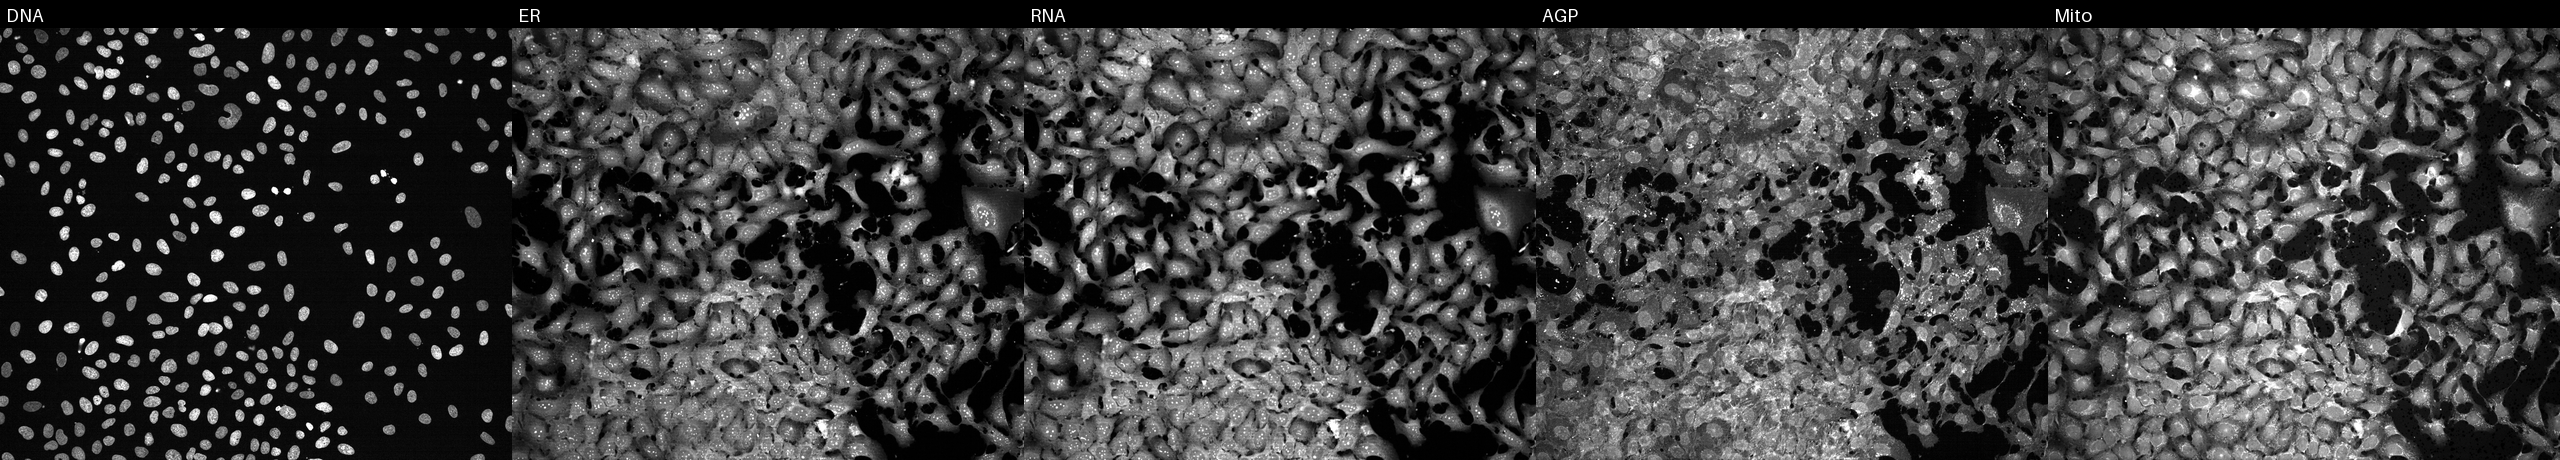
JUMP Cell Painting — CRISPR plate. U2OS cells exposed to the positive-control compound FK-866. From left to right: DNA, ER, RNA, AGP, and Mito.